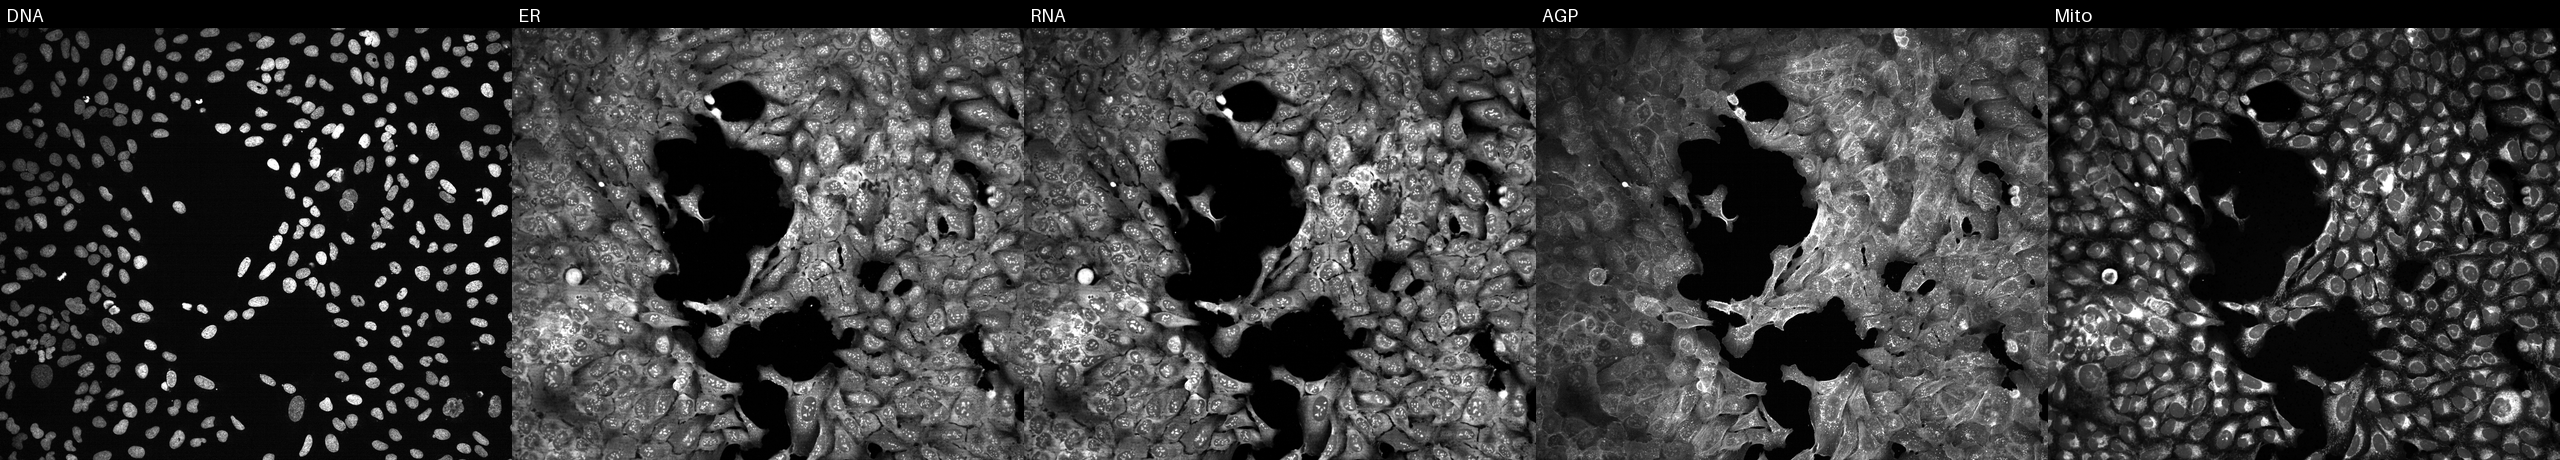
This image strip shows the five Cell Painting channels for a single field of U2OS cells following CRISPR knockout of CMA1 (JUMP id JCP2022_801400). Channels (left→right): DNA (nuclei); ER (endoplasmic reticulum); RNA (nucleoli and cytoplasmic RNA); AGP (actin cytoskeleton, Golgi, and plasma membrane); Mito (mitochondria). Source 13, plate CP-CC9-R6-19, well K19.